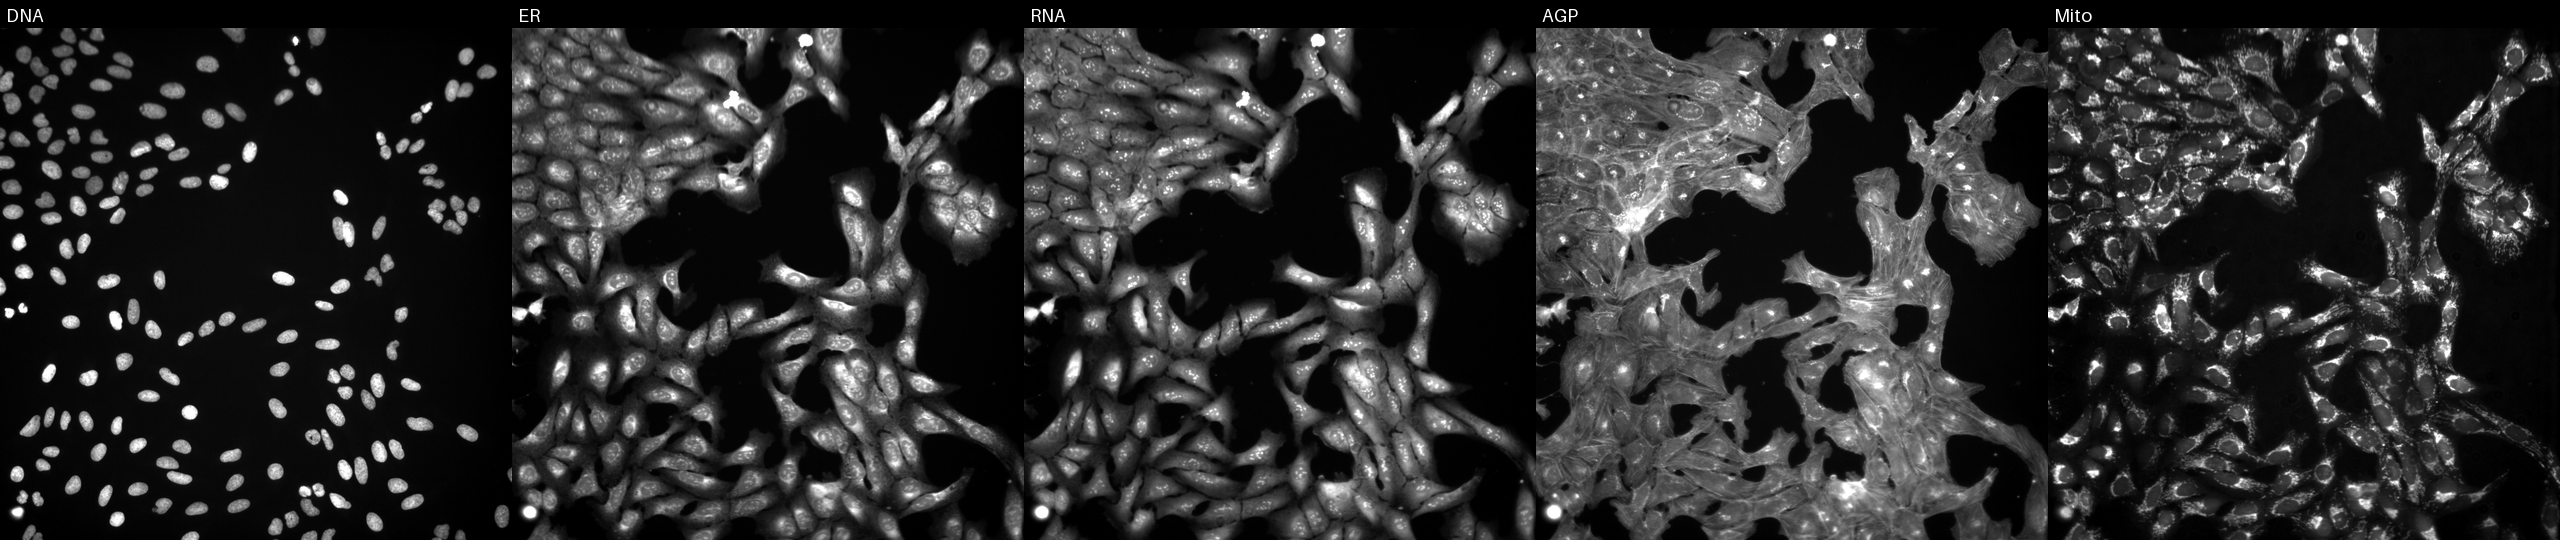
U2OS cells, Cell Painting assay, exposed to DMSO alone as a negative control (JUMP id JCP2022_033924). The five panels, left to right, show DNA (nuclei); ER (endoplasmic reticulum); RNA (nucleoli and cytoplasmic RNA); AGP (actin cytoskeleton, Golgi, and plasma membrane); Mito (mitochondria). Each panel is percentile-stretched 16-bit fluorescence.